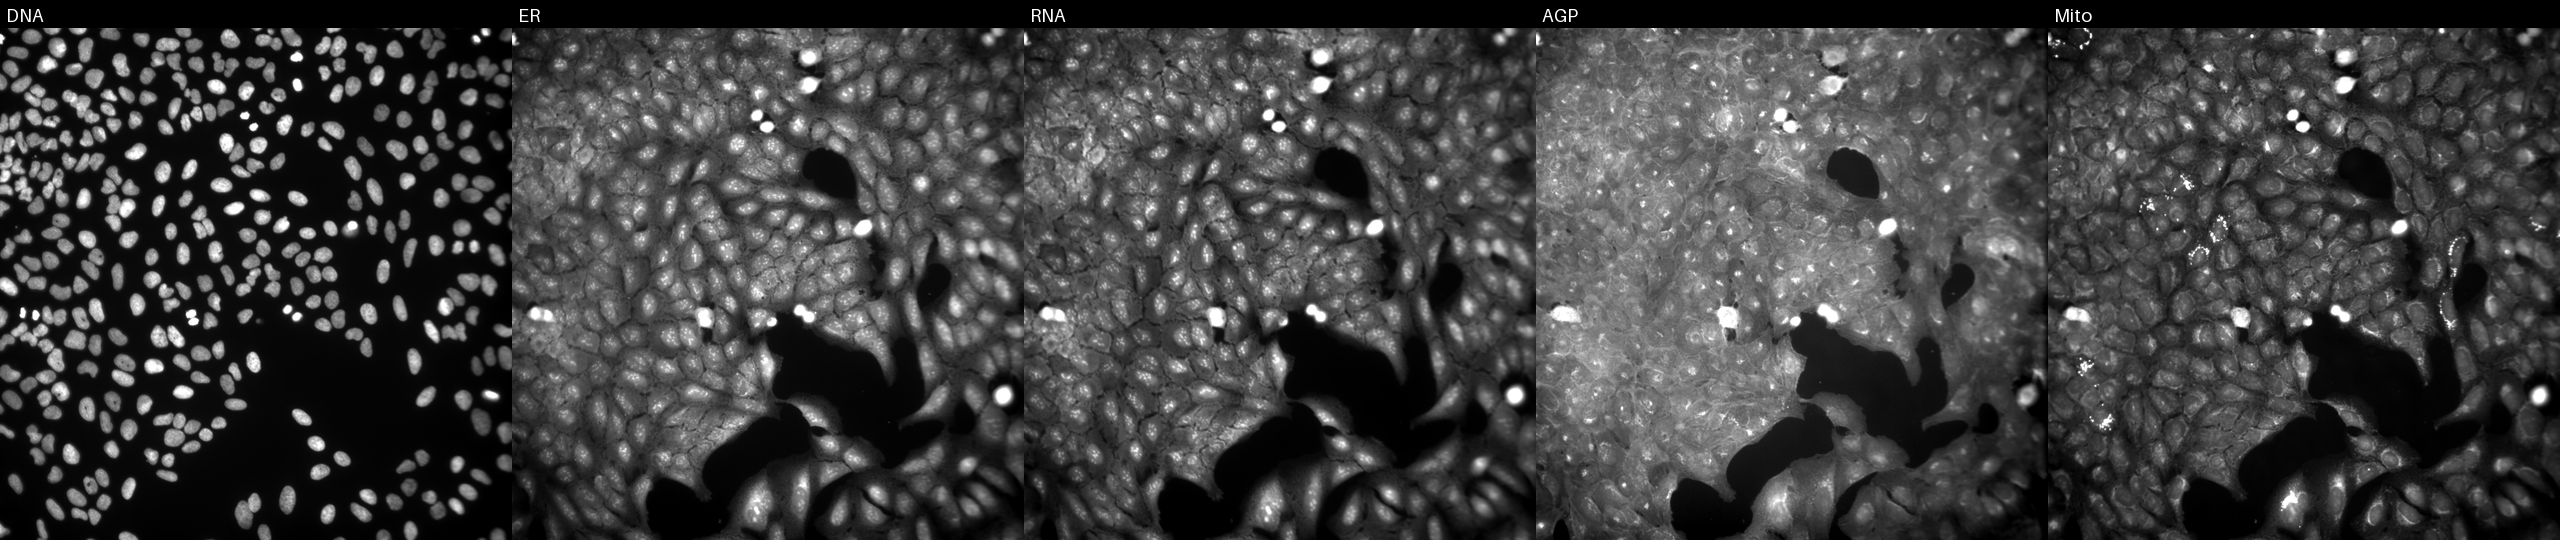
This image strip shows the five Cell Painting channels for a single field of U2OS cells exposed to a small-molecule compound (InChIKey MPNPNWNKSXTRFL-UHFFFAOYSA-N) (JUMP id JCP2022_055700). Channels (left→right): DNA, ER, RNA, AGP, and Mito. Source 9, plate GR00003381, well J46.